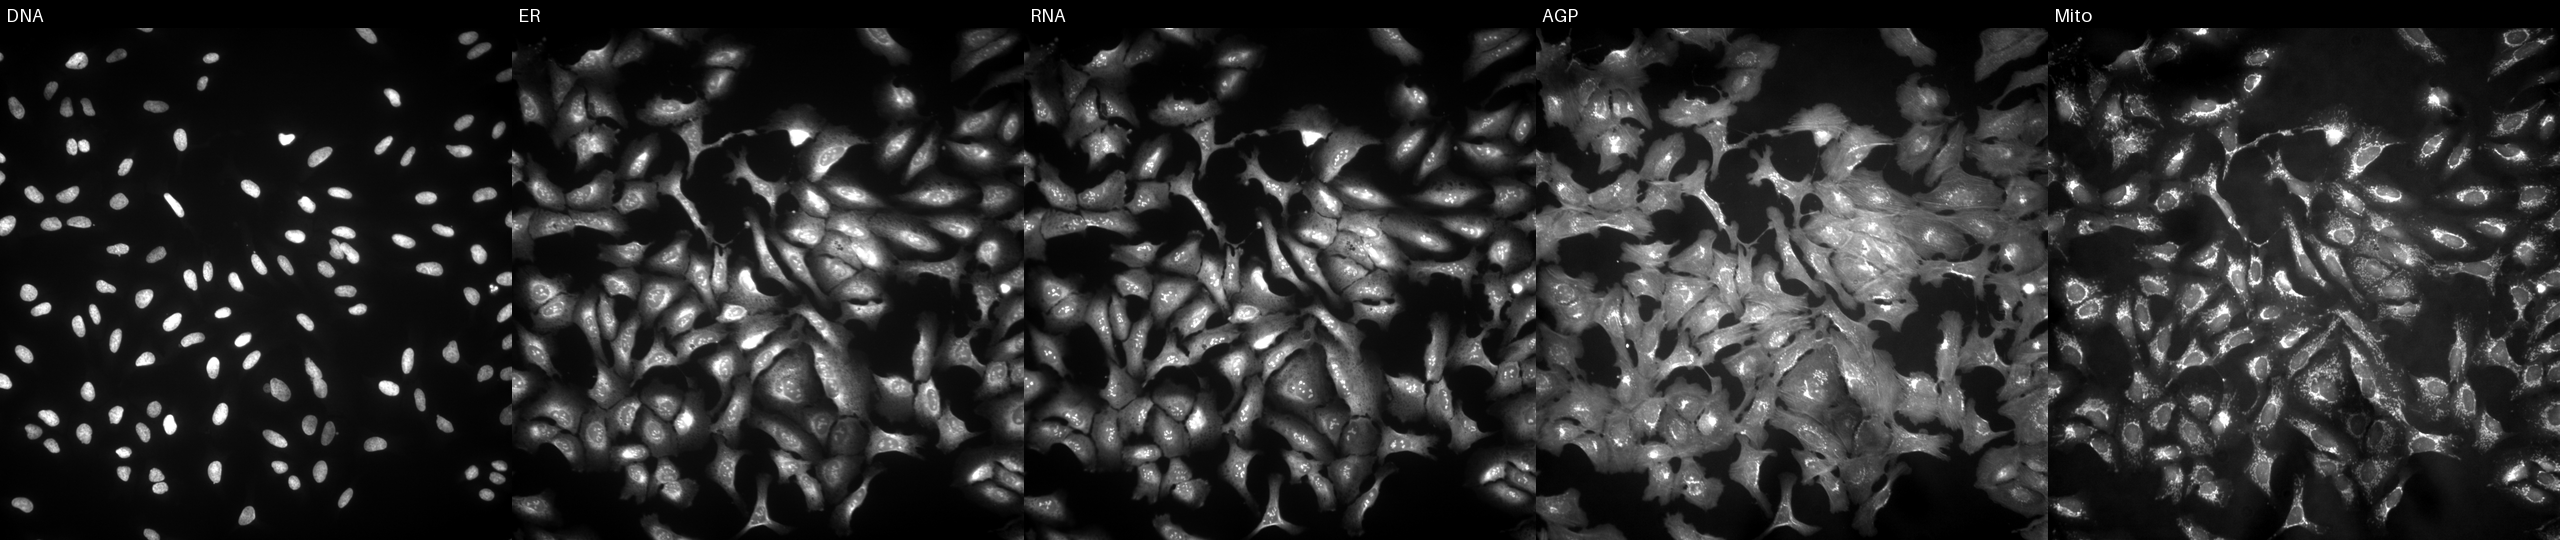
High-content fluorescence microscopy (Cell Painting). Cell line: U2OS. Perturbation: transduced with a failed ORF construct (JUMP BAD CONSTRUCT marker). The five panels, left to right, show Hoechst 33342, concanavalin A, SYTO 14, phalloidin and WGA, MitoTracker.